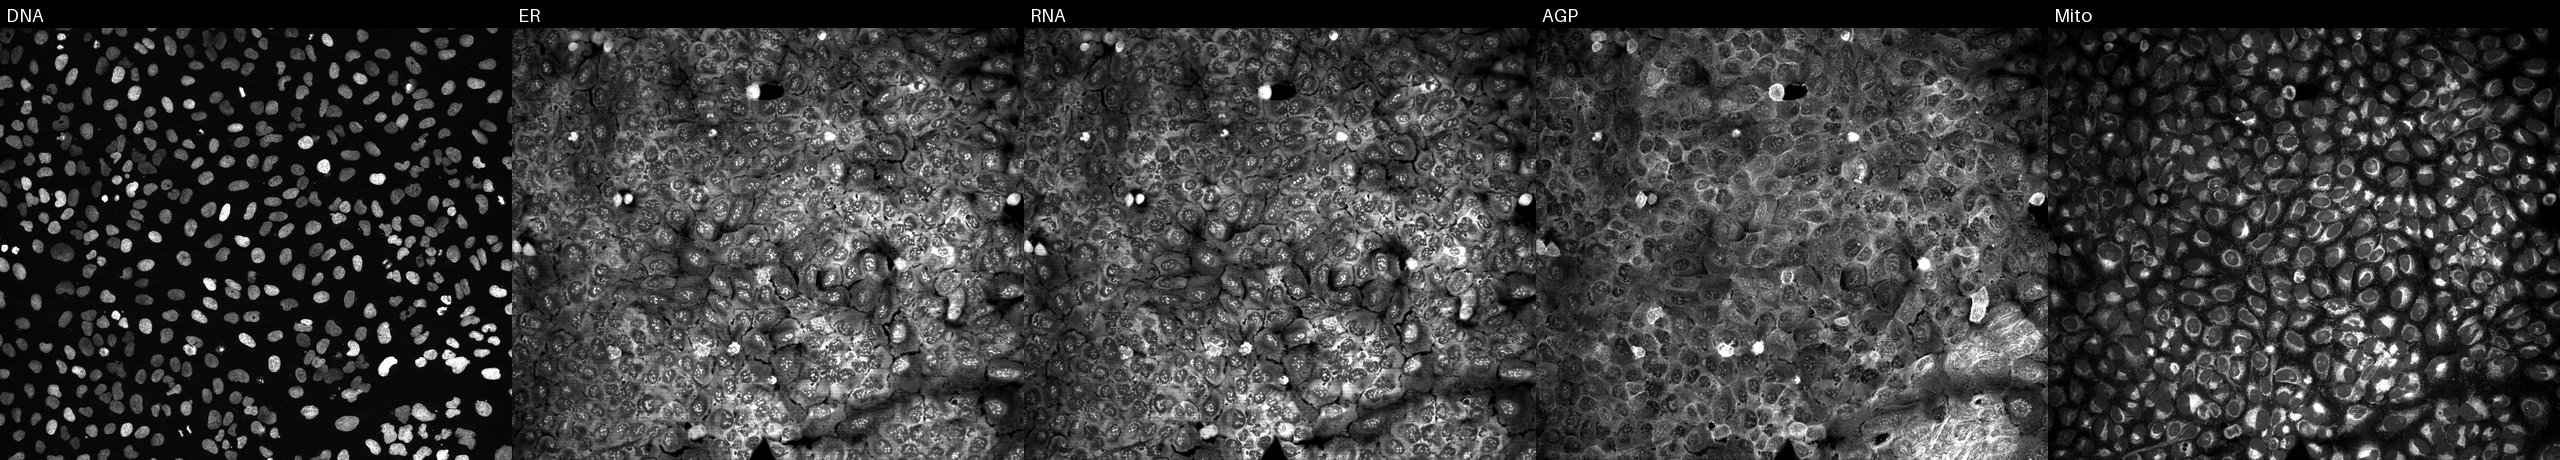
High-content fluorescence microscopy (Cell Painting). Cell line: U2OS. Perturbation: CRISPR-edited to disrupt TM7SF2. Channels (left→right): Hoechst 33342, concanavalin A, SYTO 14, phalloidin and WGA, MitoTracker. Source 13, plate CP-CC9-R3-02, well B09.